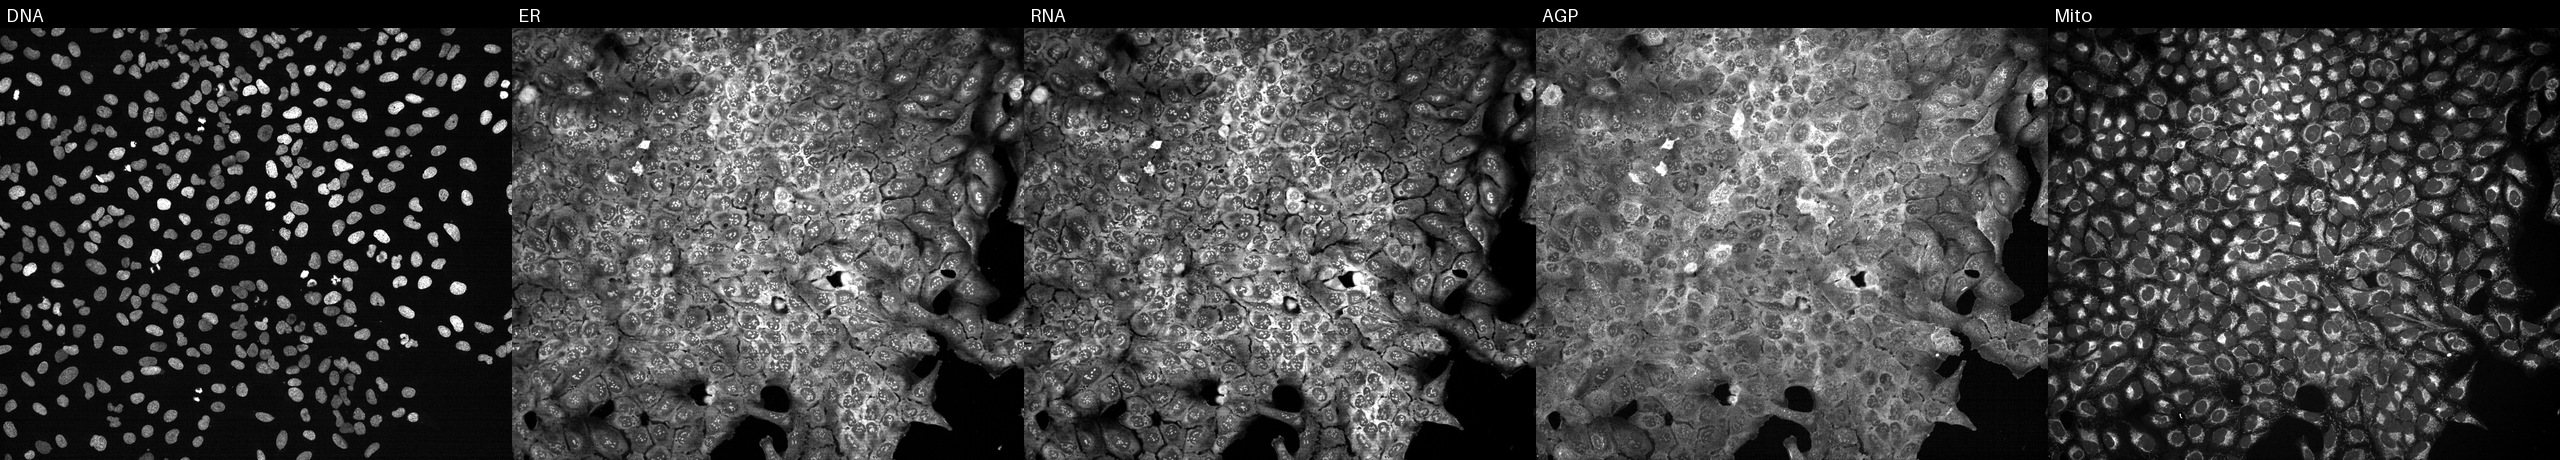
JUMP Cell Painting — CRISPR plate. U2OS cells following CRISPR knockout of B3GNT5 (JUMP id JCP2022_800783). The five panels, left to right, show Hoechst 33342, concanavalin A, SYTO 14, phalloidin and WGA, MitoTracker.